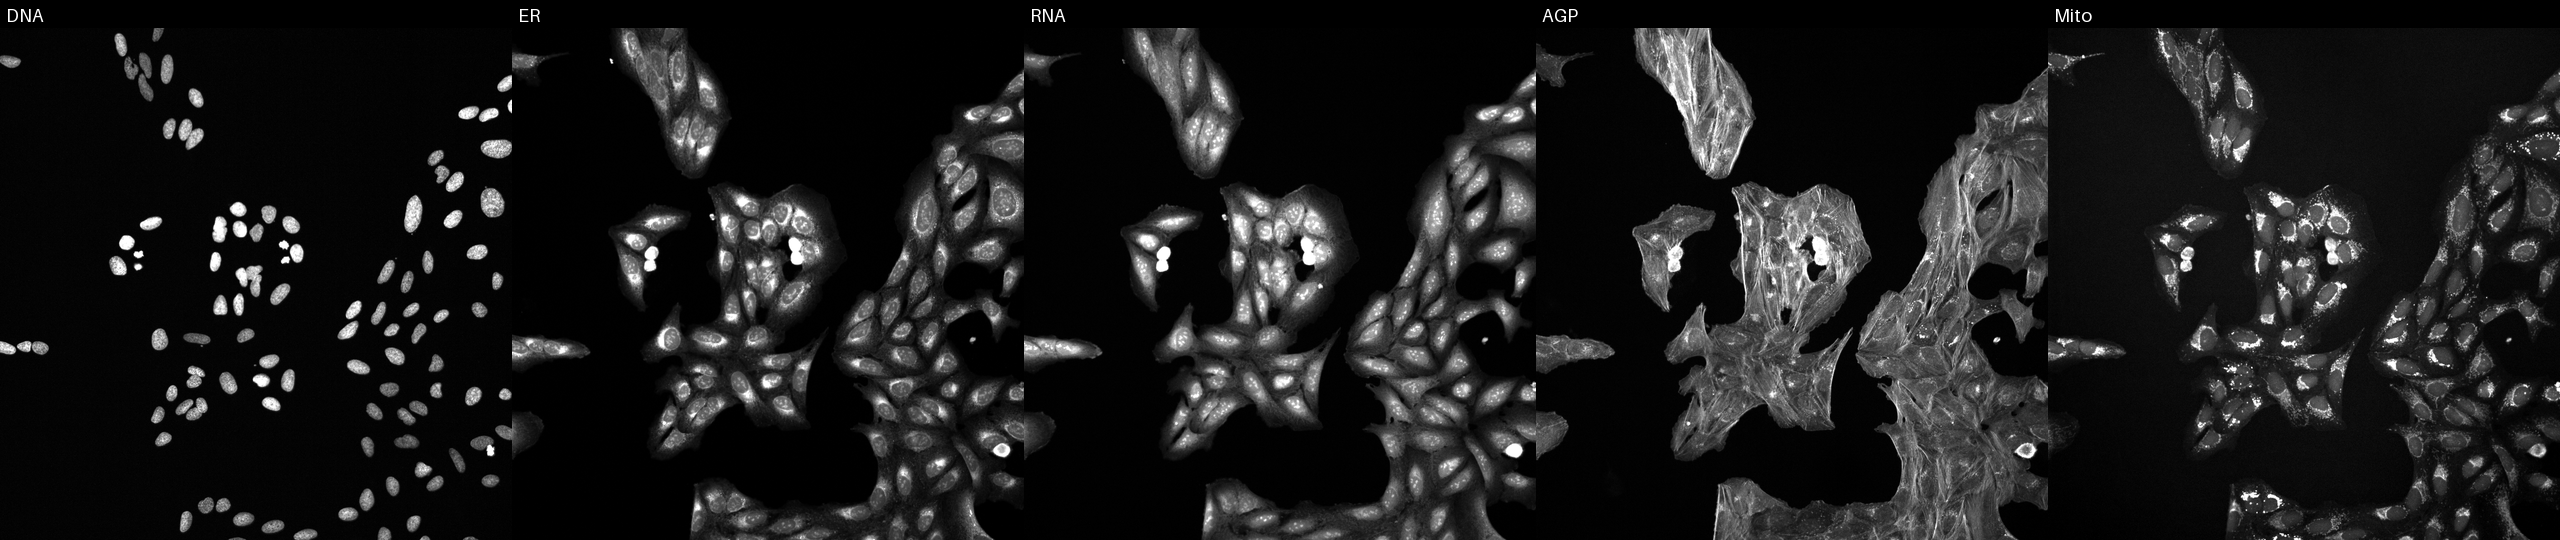
High-content fluorescence microscopy (Cell Painting). Cell line: U2OS. Perturbation: treated with a small-molecule compound. Panels show, left to right, Hoechst 33342, concanavalin A, SYTO 14, phalloidin and WGA, MitoTracker. Source 6, plate 110000293081, well A07.